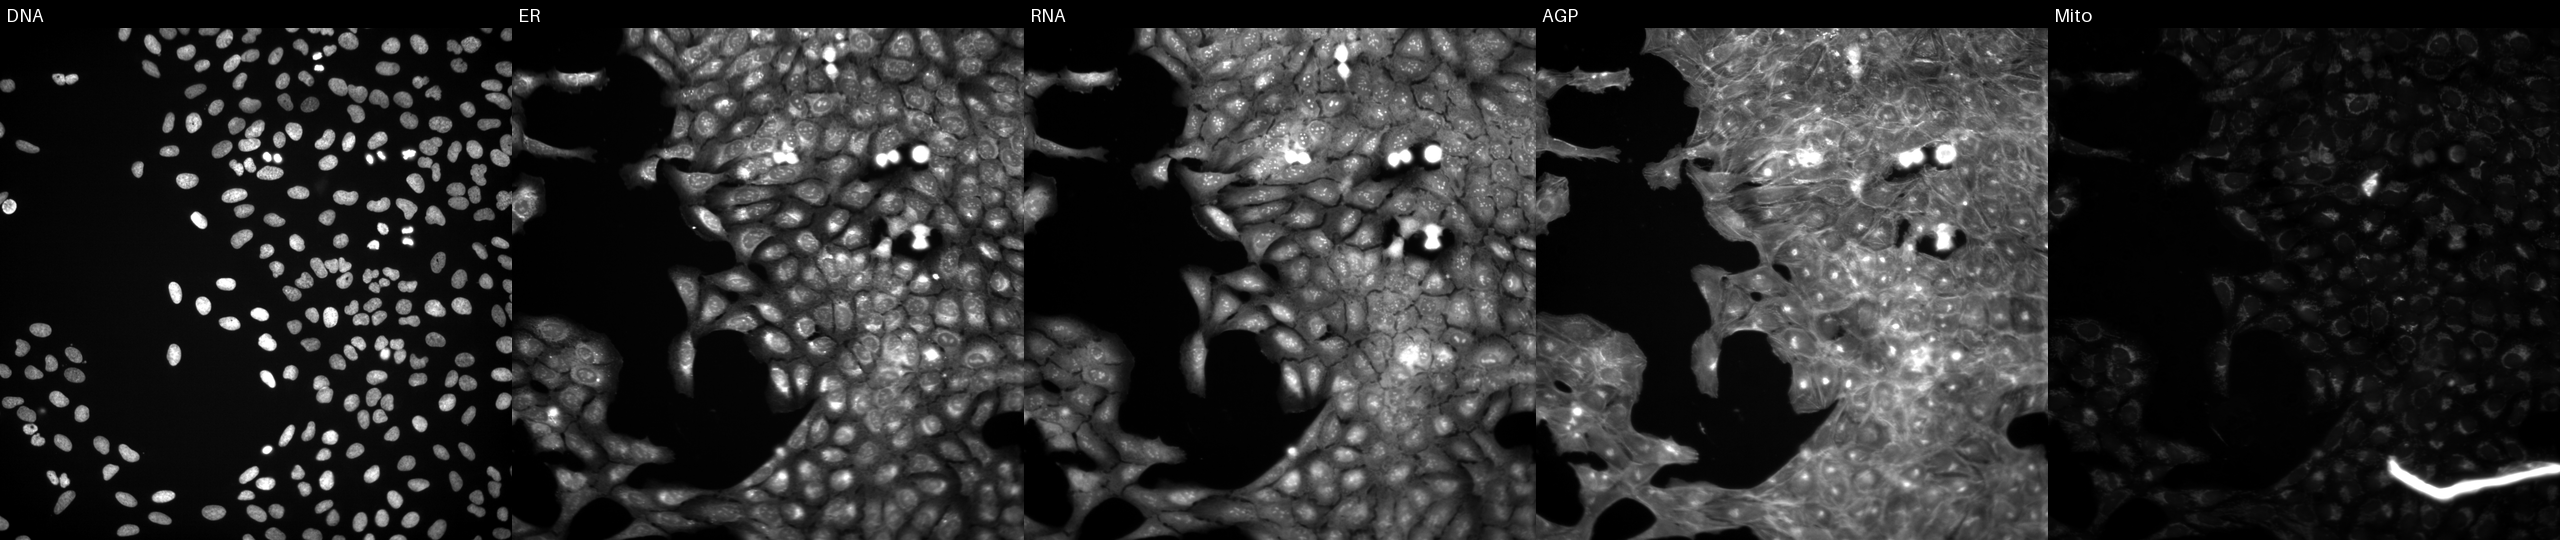
This image strip shows the five Cell Painting channels for a single field of U2OS cells exposed to DMSO alone as a negative control. The five panels, left to right, show Hoechst 33342, concanavalin A, SYTO 14, phalloidin and WGA, MitoTracker.